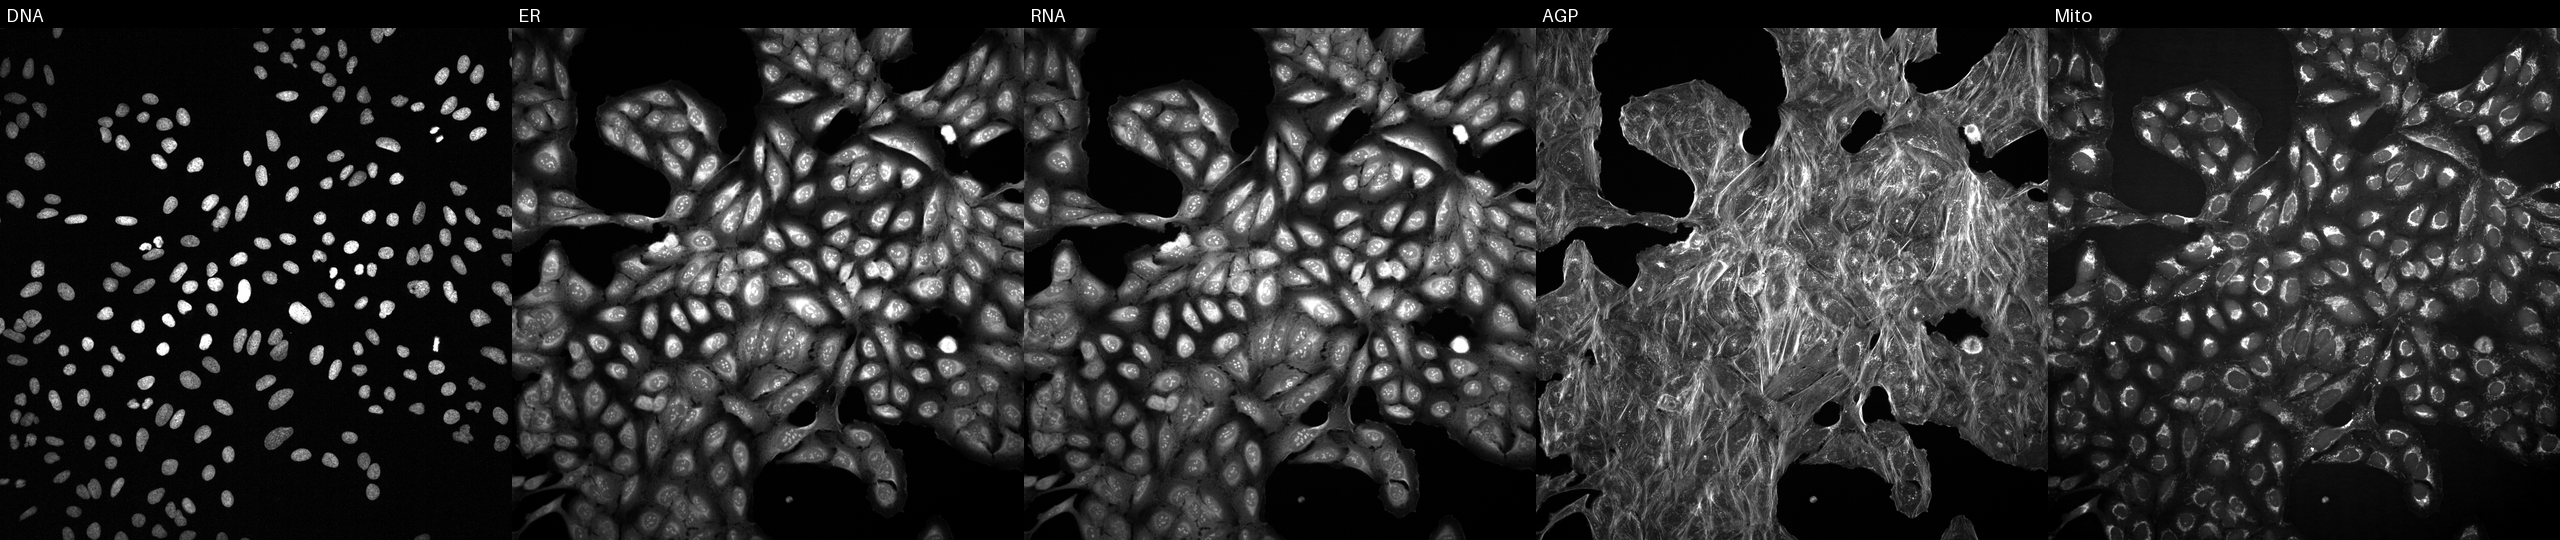
High-content fluorescence microscopy (Cell Painting). Cell line: U2OS. Perturbation: treated with a small-molecule compound (InChIKey SFFIRDLTIXGBAO-UHFFFAOYSA-N). From left to right: DNA (nuclei); ER (endoplasmic reticulum); RNA (nucleoli and cytoplasmic RNA); AGP (actin cytoskeleton, Golgi, and plasma membrane); Mito (mitochondria).